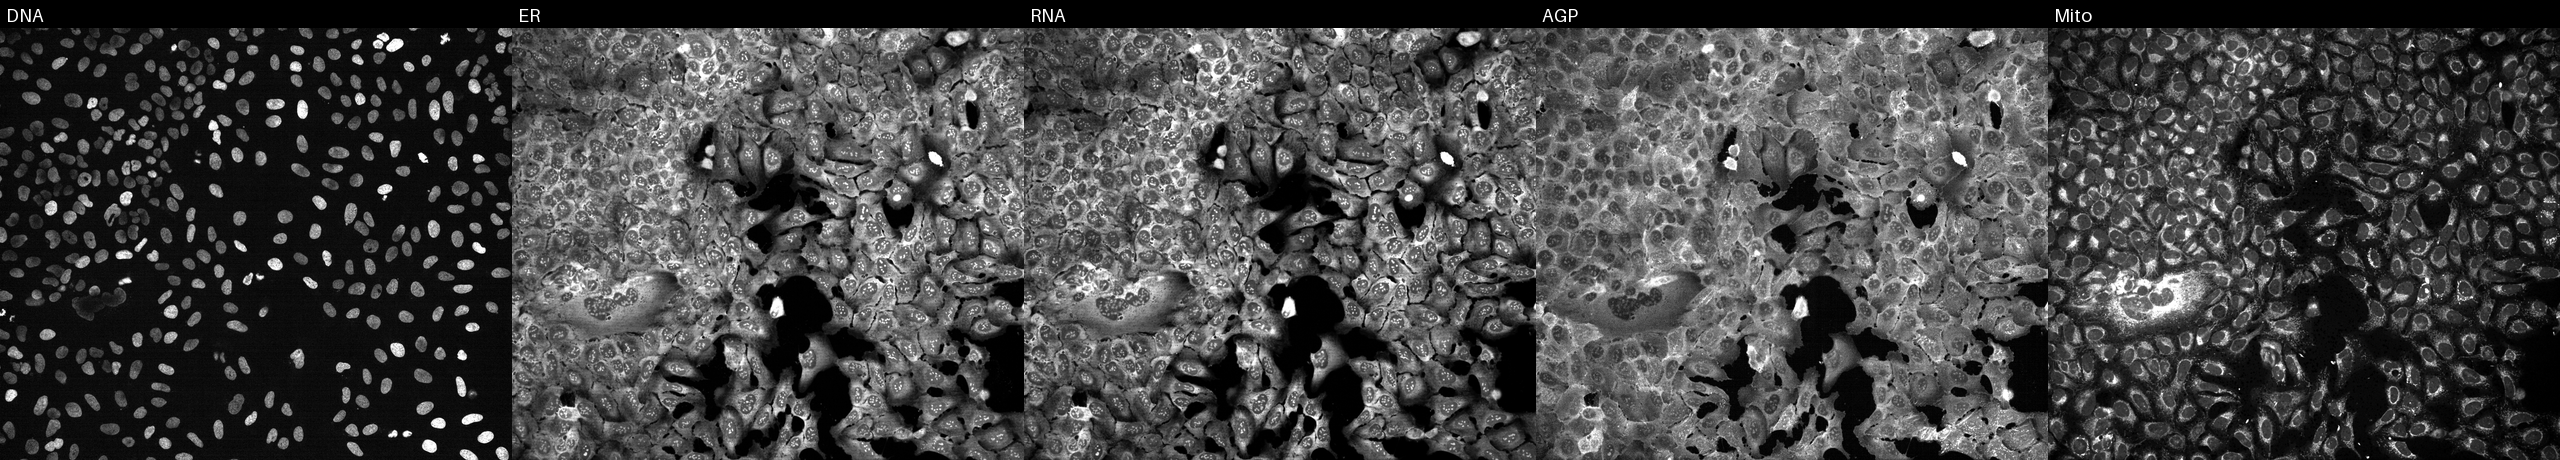
High-content fluorescence microscopy (Cell Painting). Cell line: U2OS. Perturbation: with SMC1A knocked out by CRISPR (JUMP id JCP2022_806640). From left to right: DNA (nuclei); ER (endoplasmic reticulum); RNA (nucleoli and cytoplasmic RNA); AGP (actin cytoskeleton, Golgi, and plasma membrane); Mito (mitochondria).